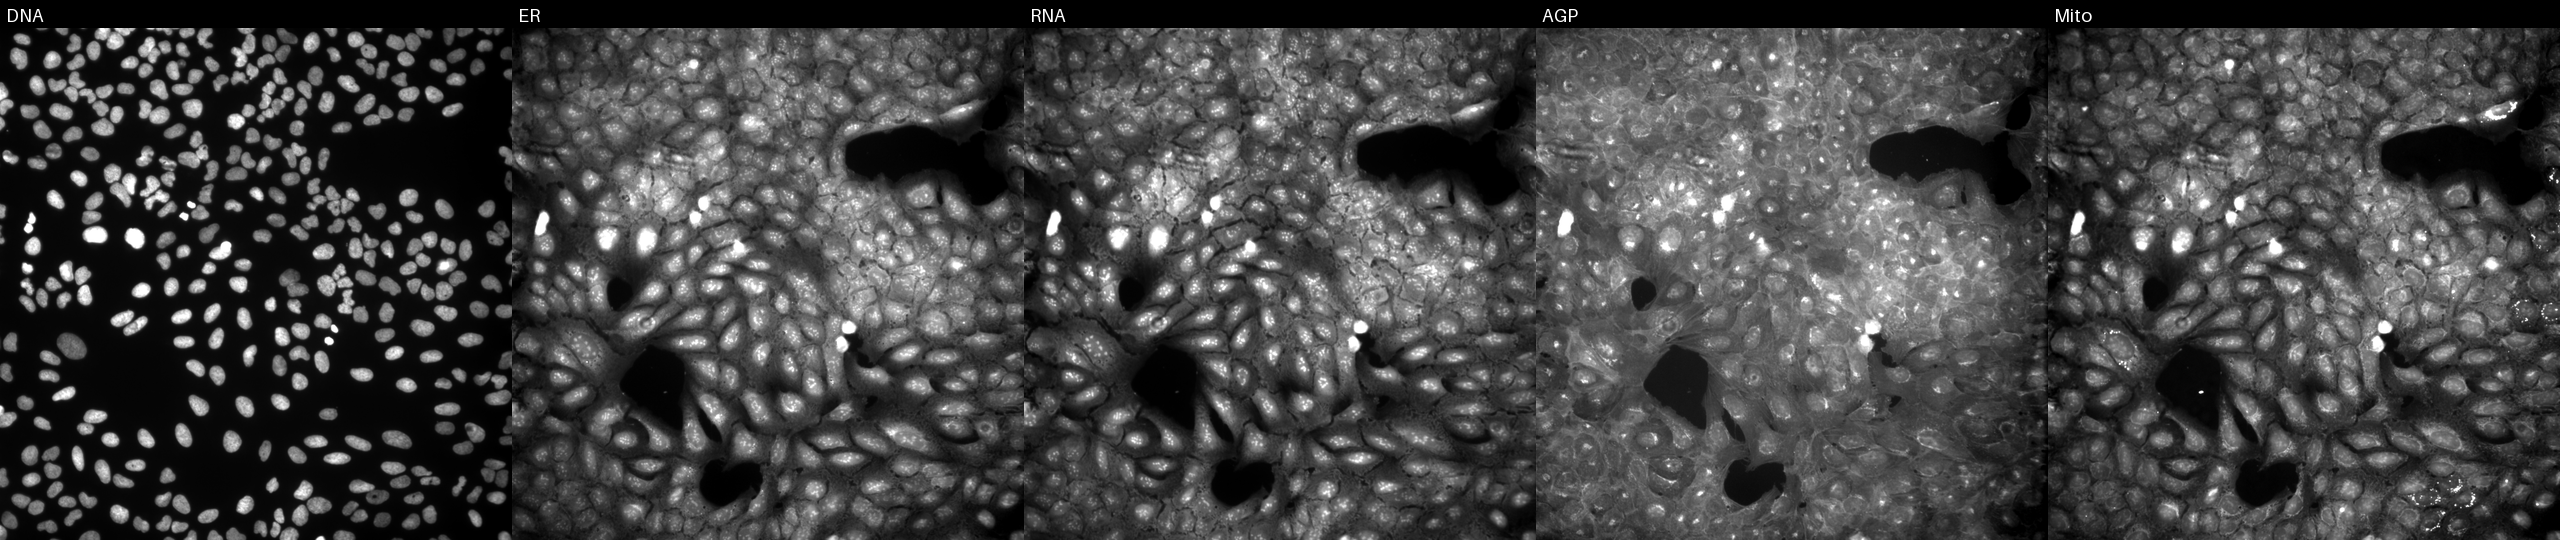
Five-channel Cell Painting image of U2OS cells perturbed with a small-molecule compound (InChIKey XZQQJTYZNVAWRS-UHFFFAOYSA-N). Channels (left→right): DNA (nuclei); ER (endoplasmic reticulum); RNA (nucleoli and cytoplasmic RNA); AGP (actin cytoskeleton, Golgi, and plasma membrane); Mito (mitochondria). Source 9, plate GR00003381, well D28.